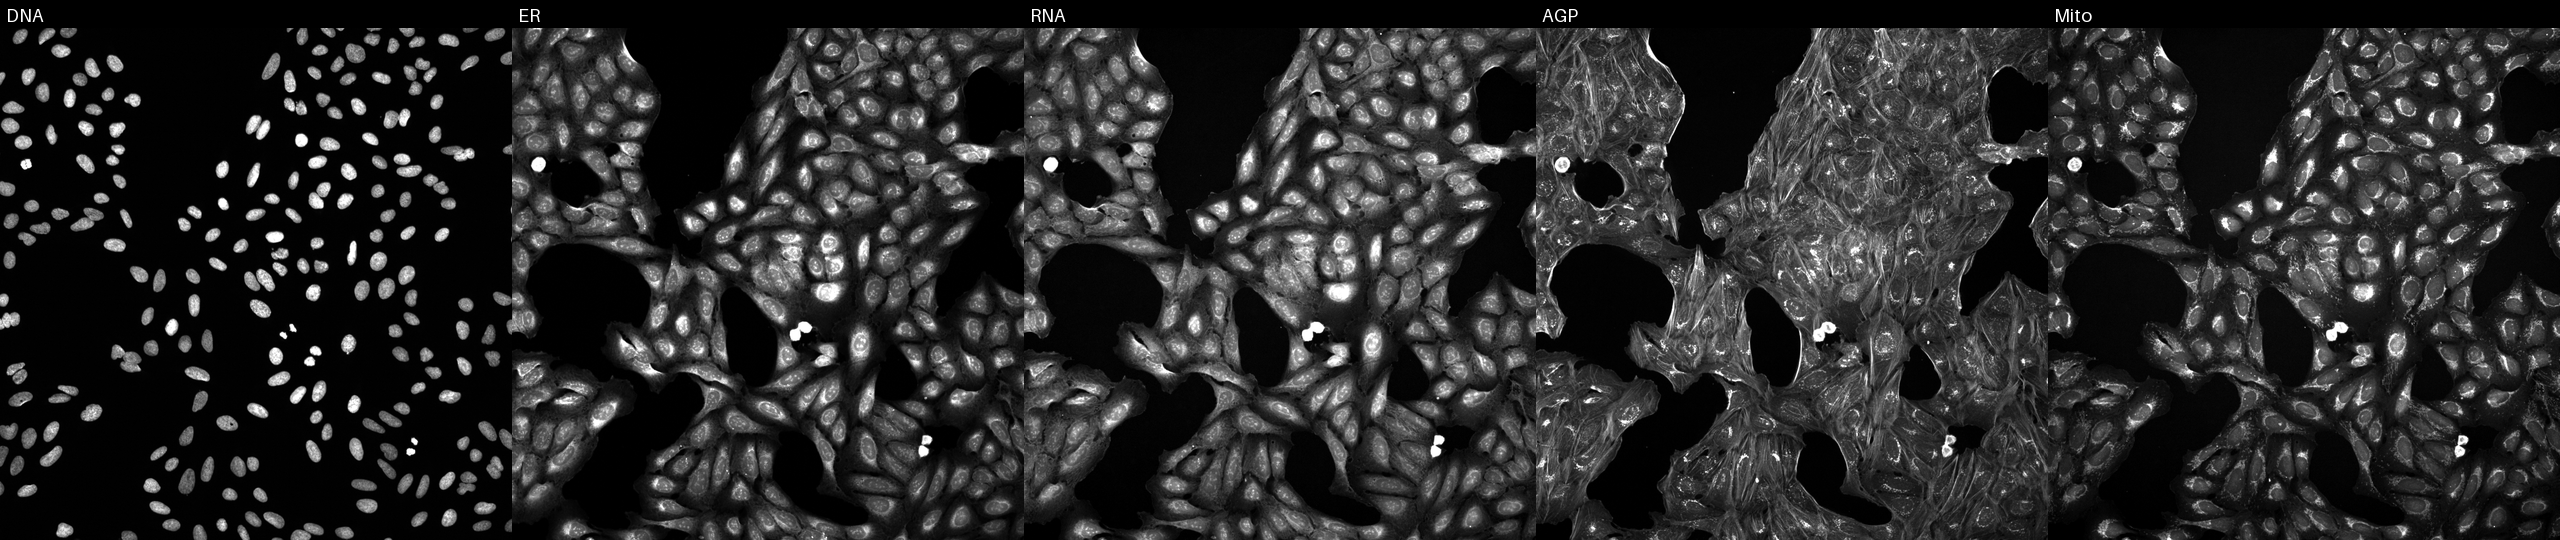
This image strip shows the five Cell Painting channels for a single field of U2OS cells exposed to DMSO alone as a negative control. The five panels, left to right, show Hoechst 33342, concanavalin A, SYTO 14, phalloidin and WGA, MitoTracker.